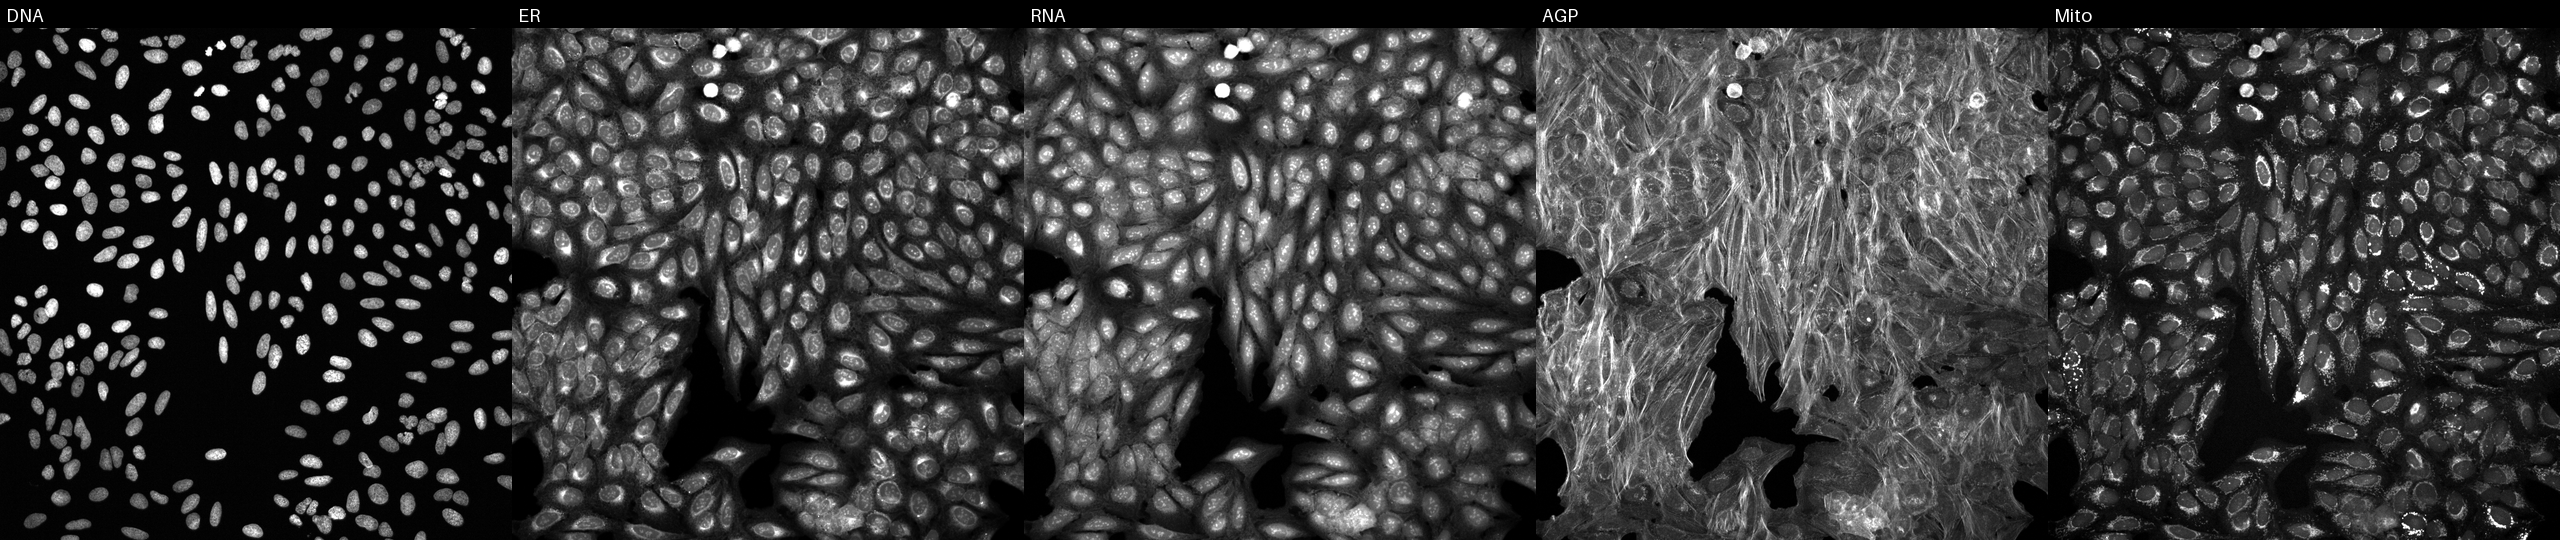
Five-channel Cell Painting image of U2OS cells treated with dexamethasone (positive-control compound) (JUMP id JCP2022_025848). From left to right: DNA (nuclei); ER (endoplasmic reticulum); RNA (nucleoli and cytoplasmic RNA); AGP (actin cytoskeleton, Golgi, and plasma membrane); Mito (mitochondria).